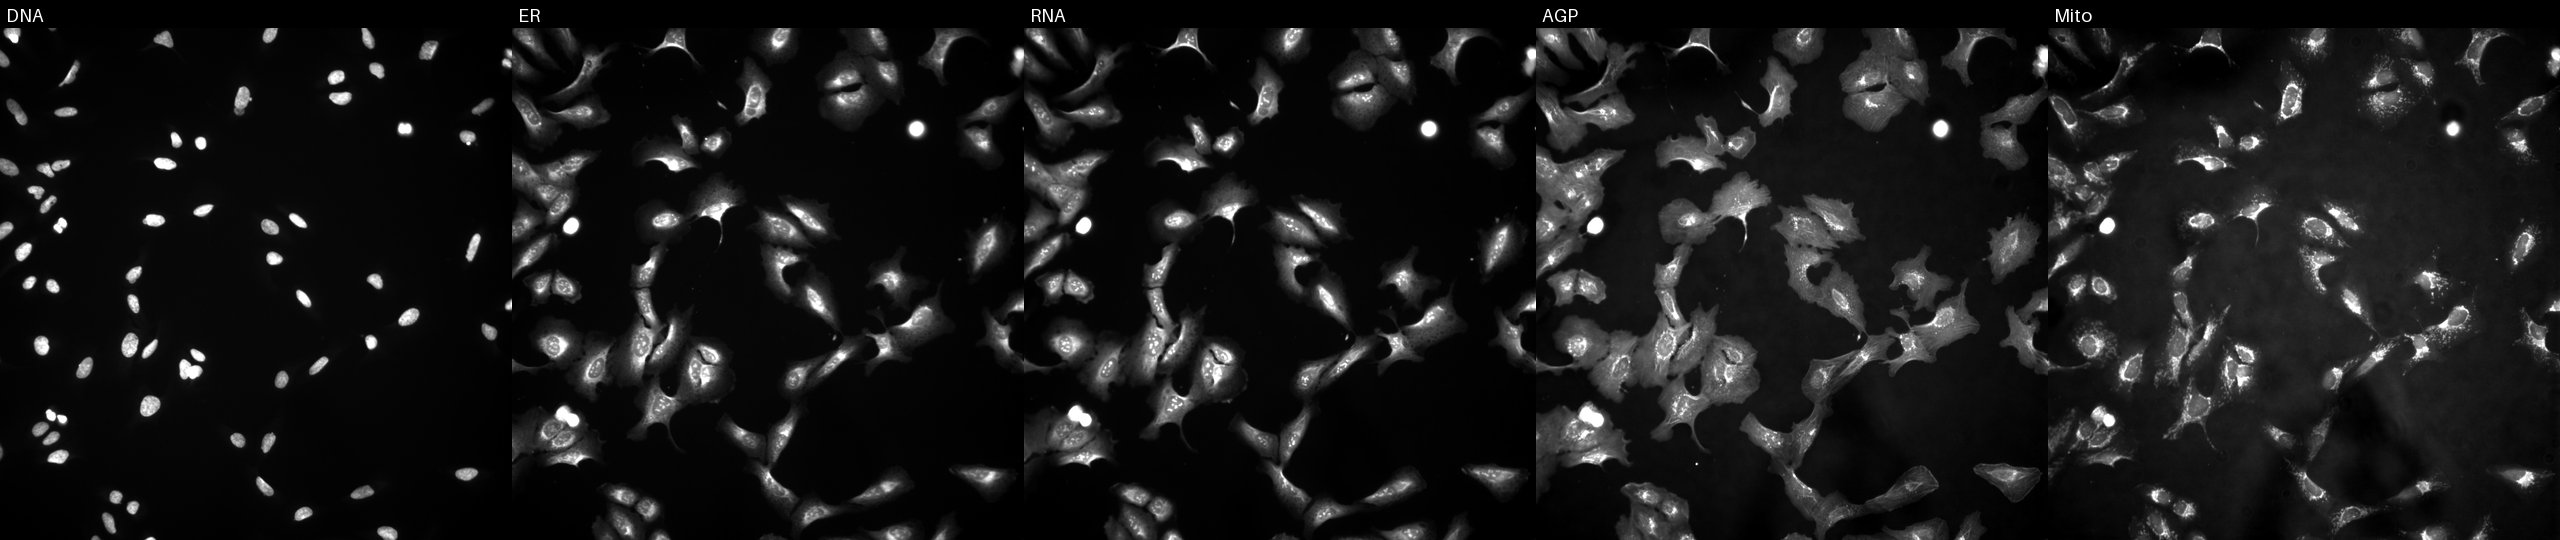
JUMP Cell Painting — ORF plate. U2OS cells with TEX30 overexpressed (ORF). Panels show, left to right, DNA (nuclei); ER (endoplasmic reticulum); RNA (nucleoli and cytoplasmic RNA); AGP (actin cytoskeleton, Golgi, and plasma membrane); Mito (mitochondria).